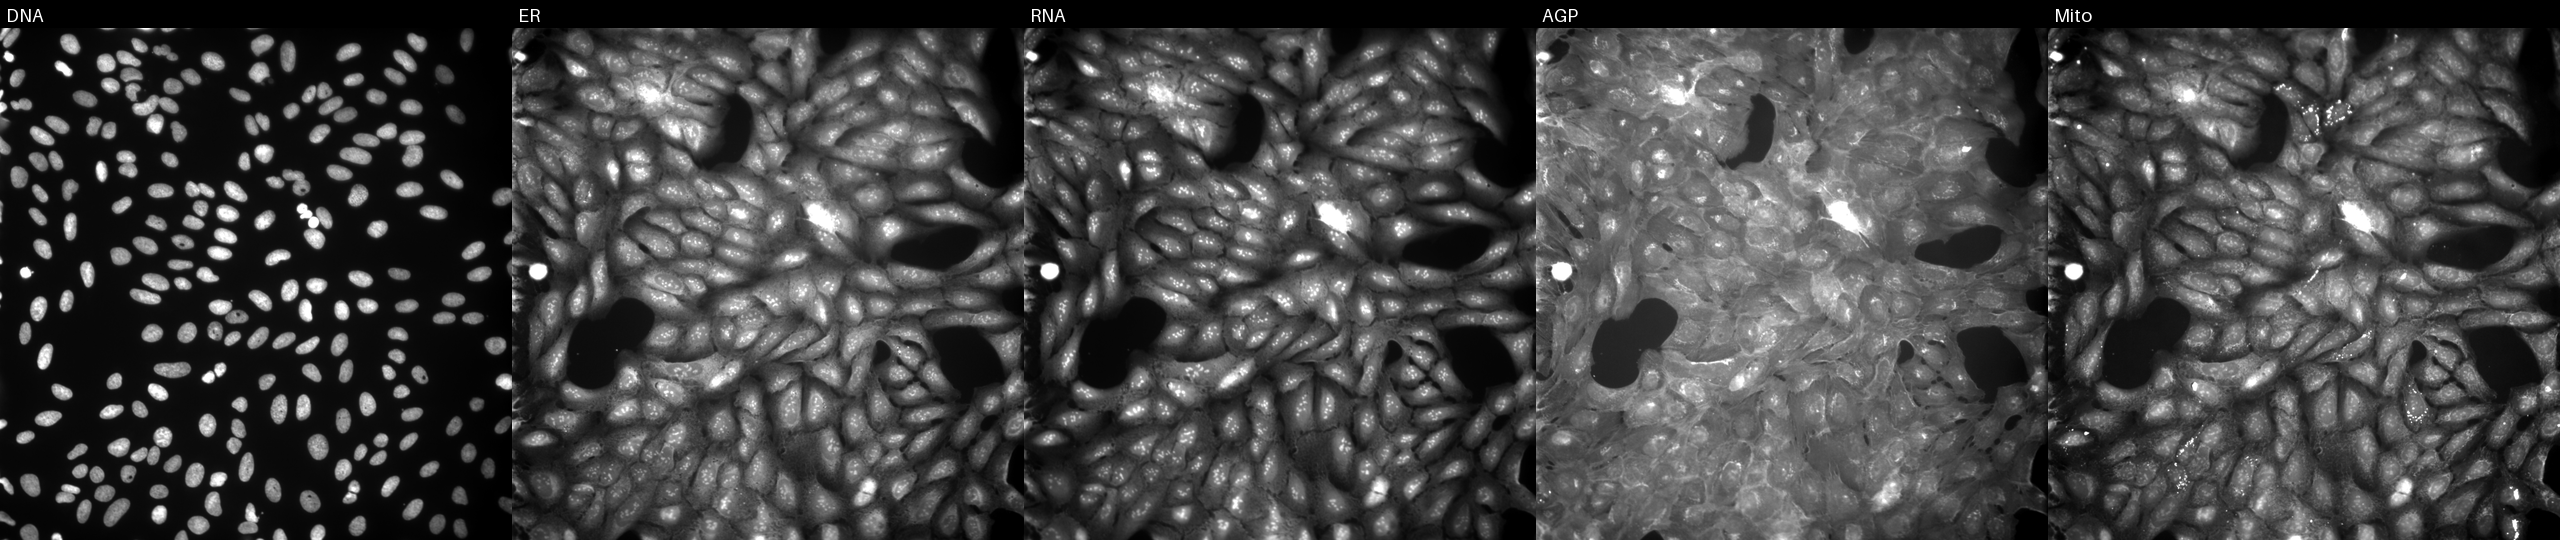
JUMP Cell Painting — COMPOUND plate. U2OS cells exposed to a small-molecule compound (JUMP id JCP2022_028078). From left to right: DNA, ER, RNA, AGP, and Mito. Source 9, plate GR00003381, well W13.